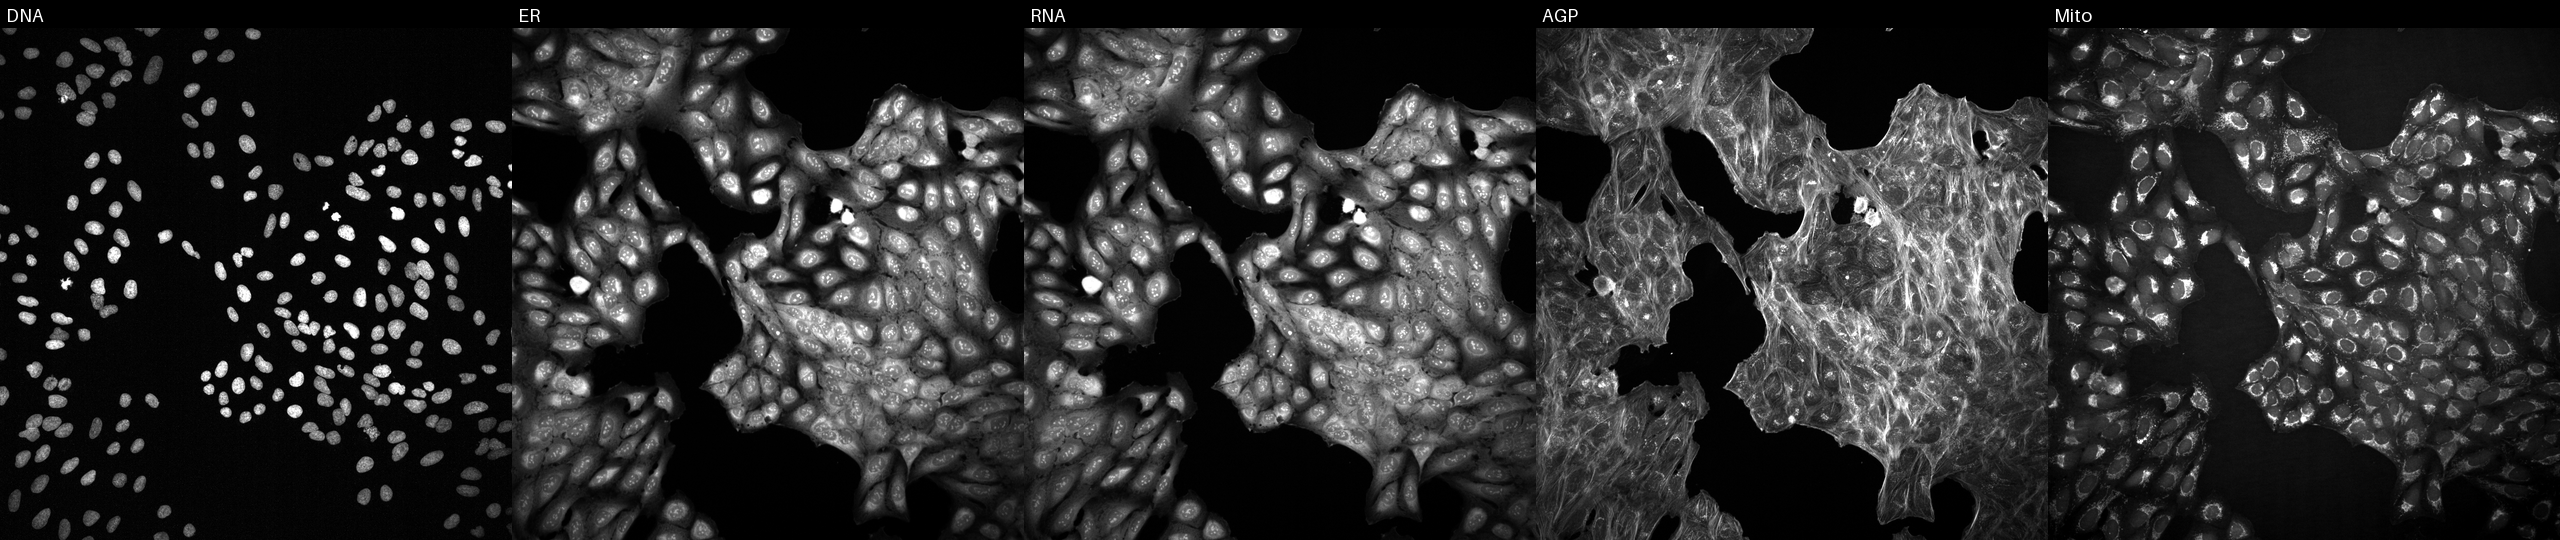
Five-channel Cell Painting image of U2OS cells with an unidentified perturbation (not annotated in JUMP metadata). Panels show, left to right, DNA, ER, RNA, AGP, and Mito.